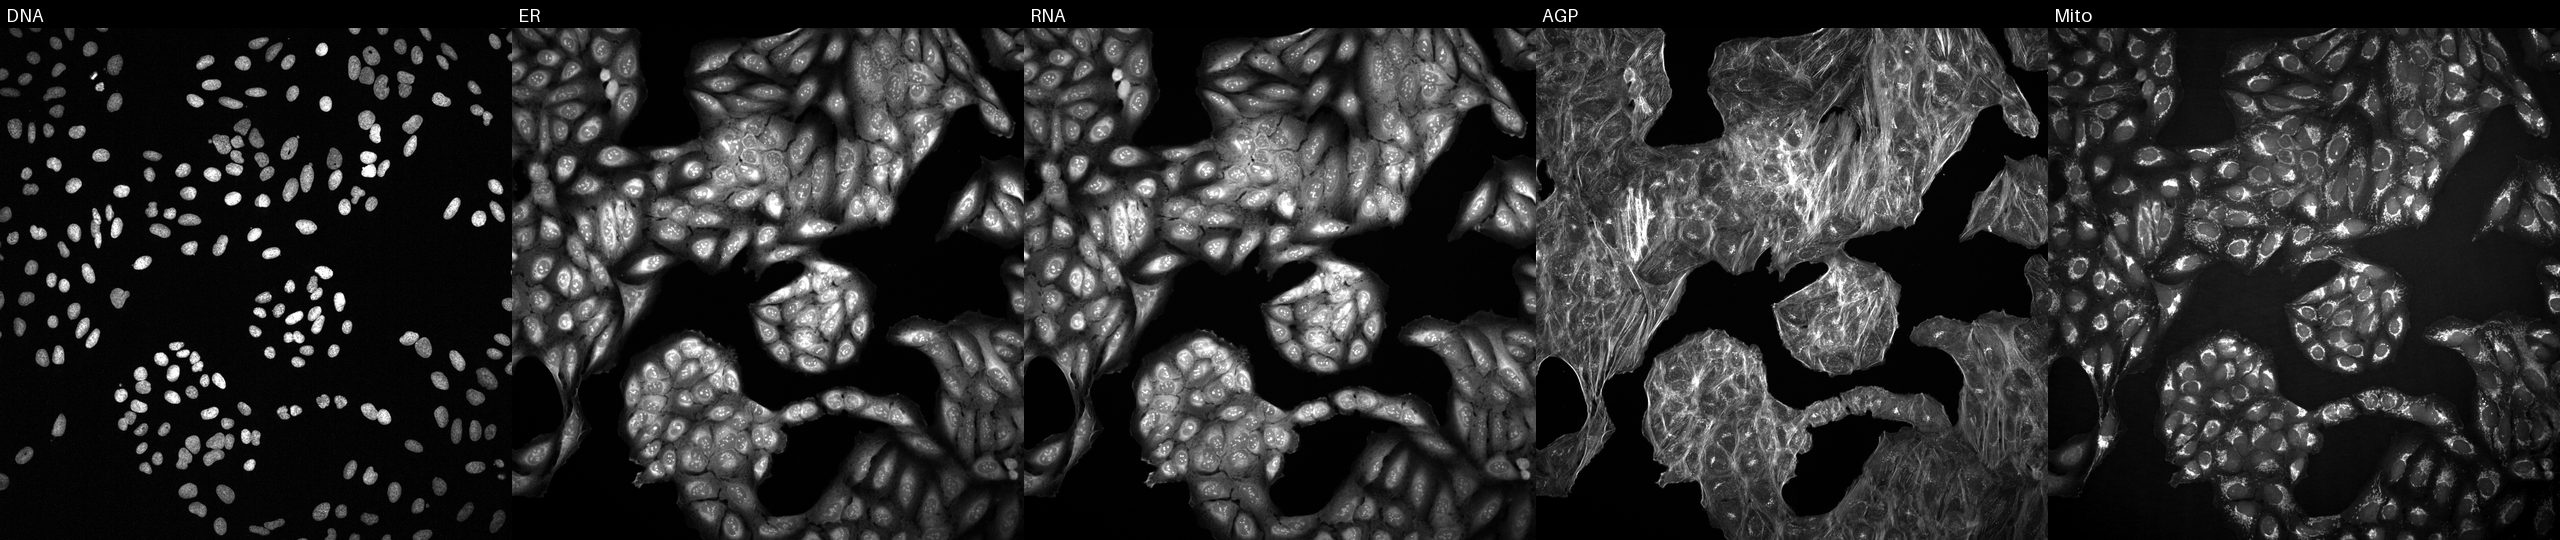
From left to right: Hoechst 33342, concanavalin A, SYTO 14, phalloidin and WGA, MitoTracker. U2OS osteosarcoma cells with an unidentified perturbation (not annotated in JUMP metadata). Cell Painting assay, JUMP-CP dataset.